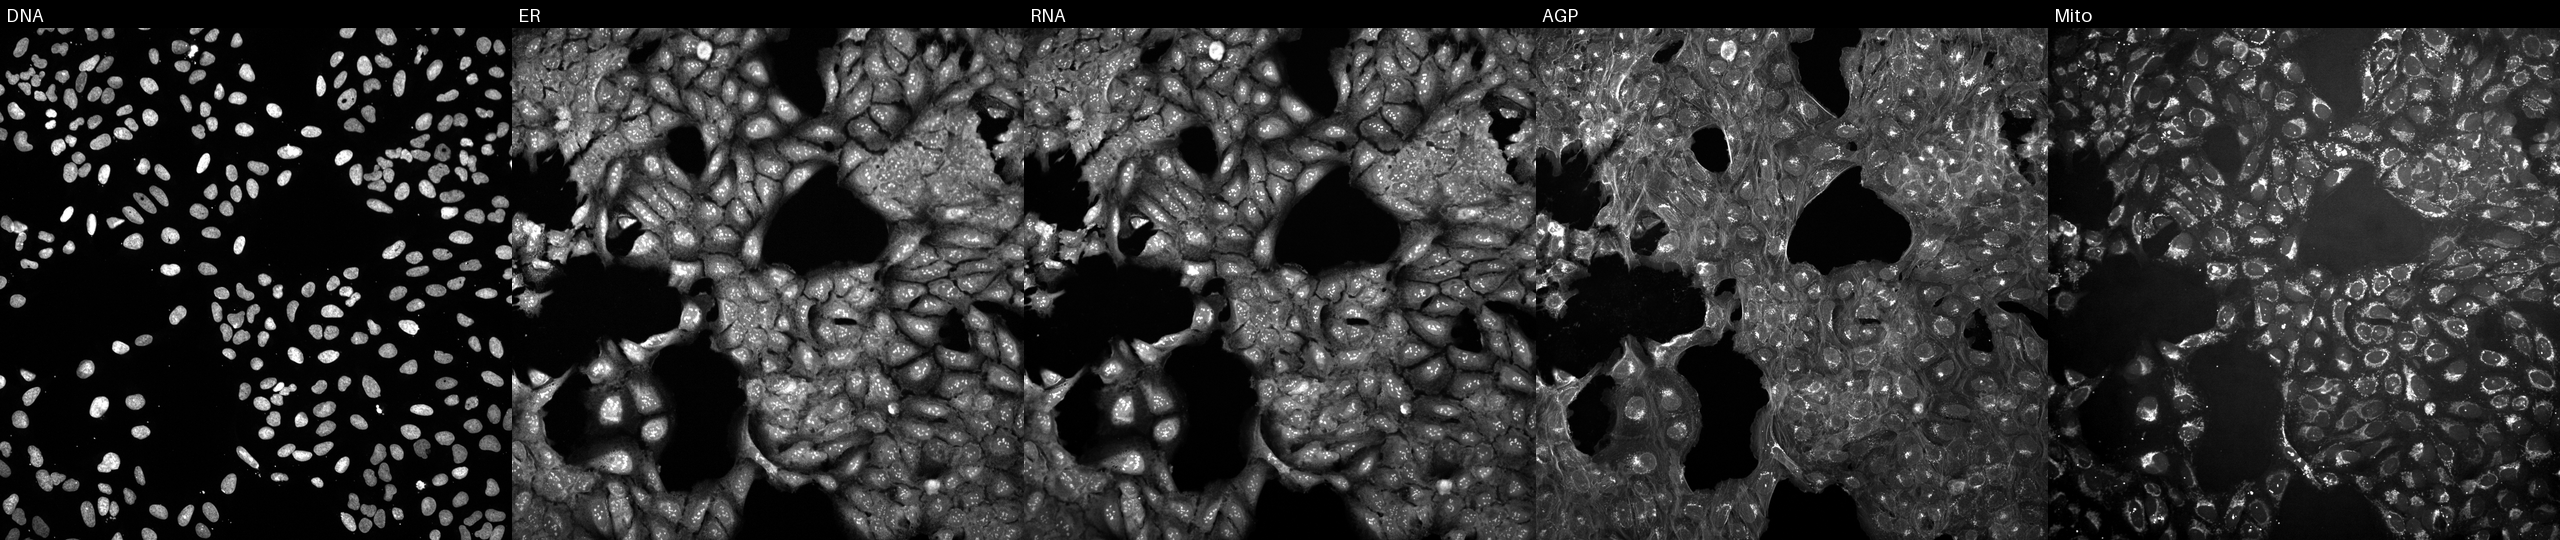
This image strip shows the five Cell Painting channels for a single field of U2OS cells treated with a small-molecule compound [SMILES: Nc1c(C(=O)NCc2ccc(F)cc2)c2nc3ccccc3nc2n1-c1ccc(S(N)(=O)=O)cc1] (JUMP id JCP2022_046501). The five panels, left to right, show Hoechst 33342, concanavalin A, SYTO 14, phalloidin and WGA, MitoTracker.